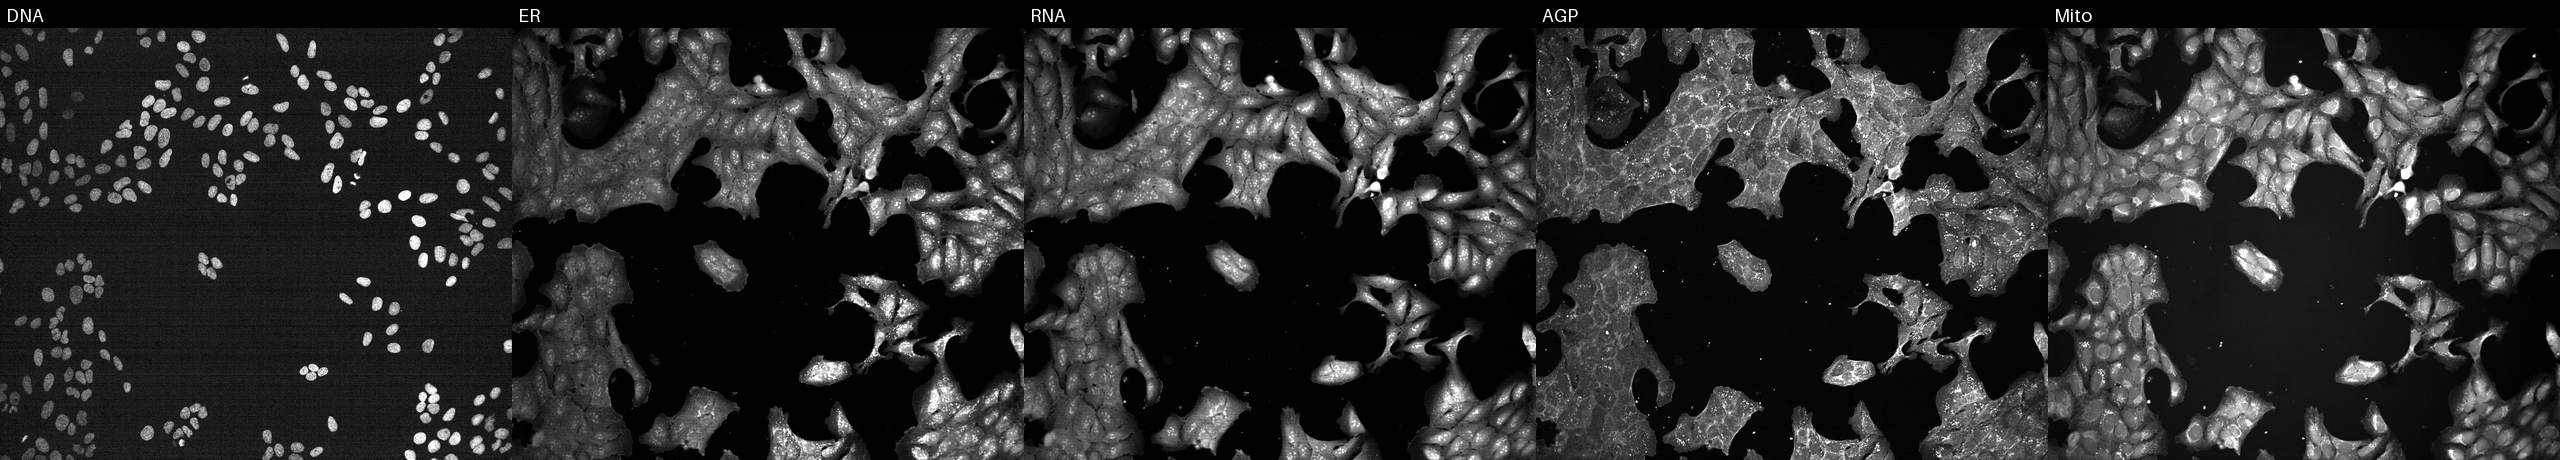
This image strip shows the five Cell Painting channels for a single field of U2OS cells perturbed with a small-molecule compound. The five panels, left to right, show DNA, ER, RNA, AGP, and Mito.